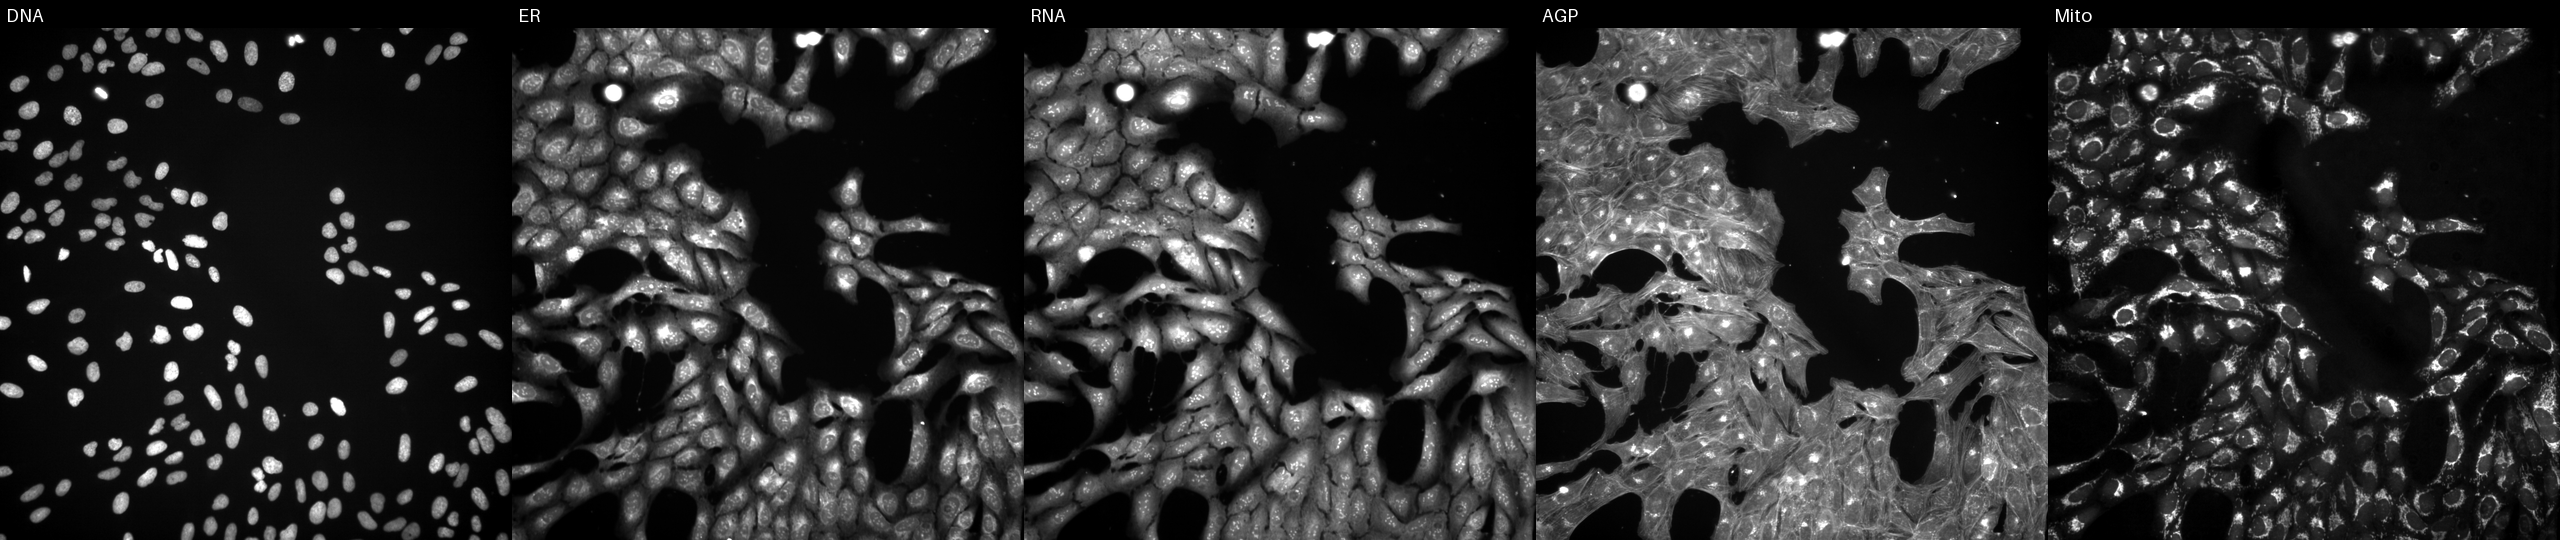
U2OS cells, Cell Painting assay, exposed to a small-molecule compound (InChIKey XDJCLCLBSGGNKS-UHFFFAOYSA-N) (JUMP id JCP2022_102936). The five panels, left to right, show Hoechst 33342, concanavalin A, SYTO 14, phalloidin and WGA, MitoTracker. Each panel is percentile-stretched 16-bit fluorescence. Source 3, plate JCPQC053, well H13.